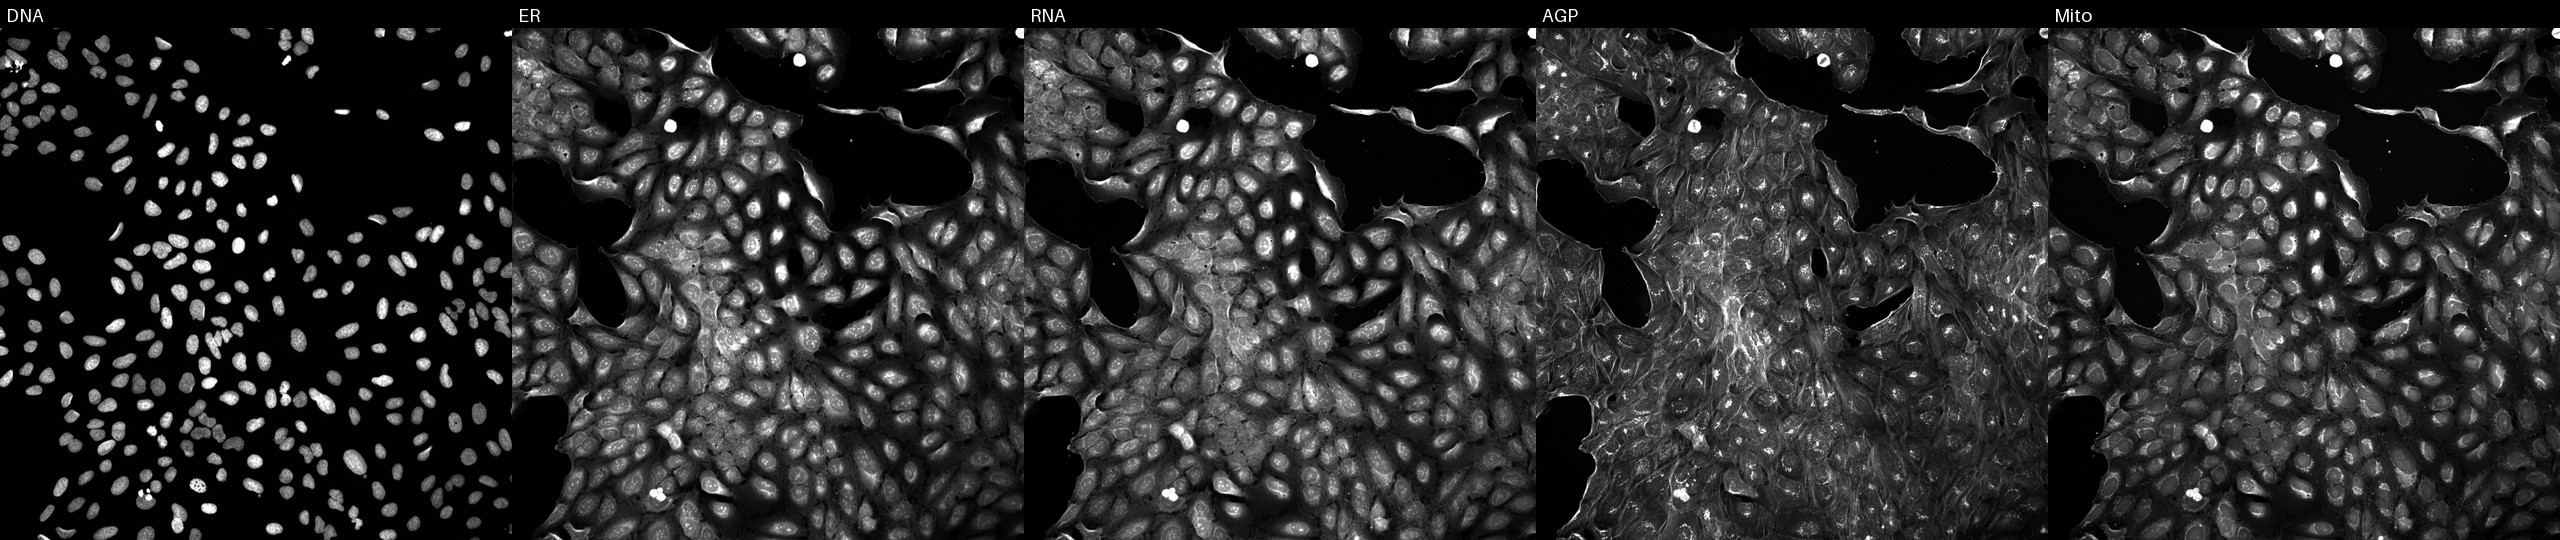
JUMP Cell Painting — COMPOUND plate. U2OS cells exposed to a small-molecule compound (InChIKey ZEPRZXZWJIOBQE-UHFFFAOYSA-N). Panels show, left to right, DNA, ER, RNA, AGP, and Mito. Source 5, plate APTJUM105, well L17.